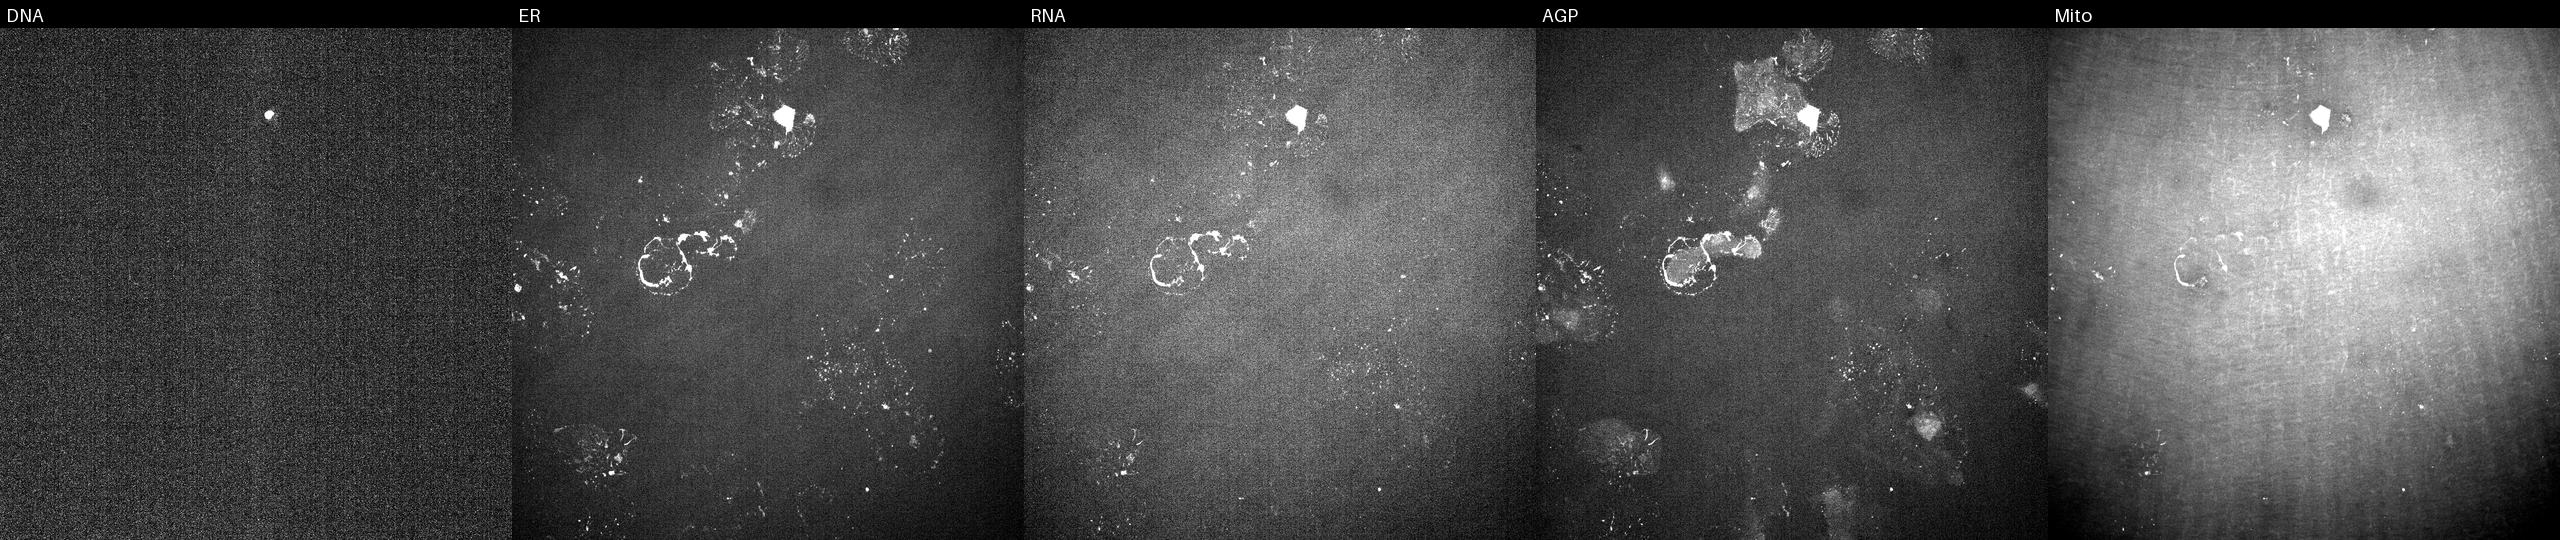
This image strip shows the five Cell Painting channels for a single field of U2OS cells perturbed with a small-molecule compound (InChIKey DUKQPWDVIZDABV-UHFFFAOYSA-N). Panels show, left to right, Hoechst 33342, concanavalin A, SYTO 14, phalloidin and WGA, MitoTracker.